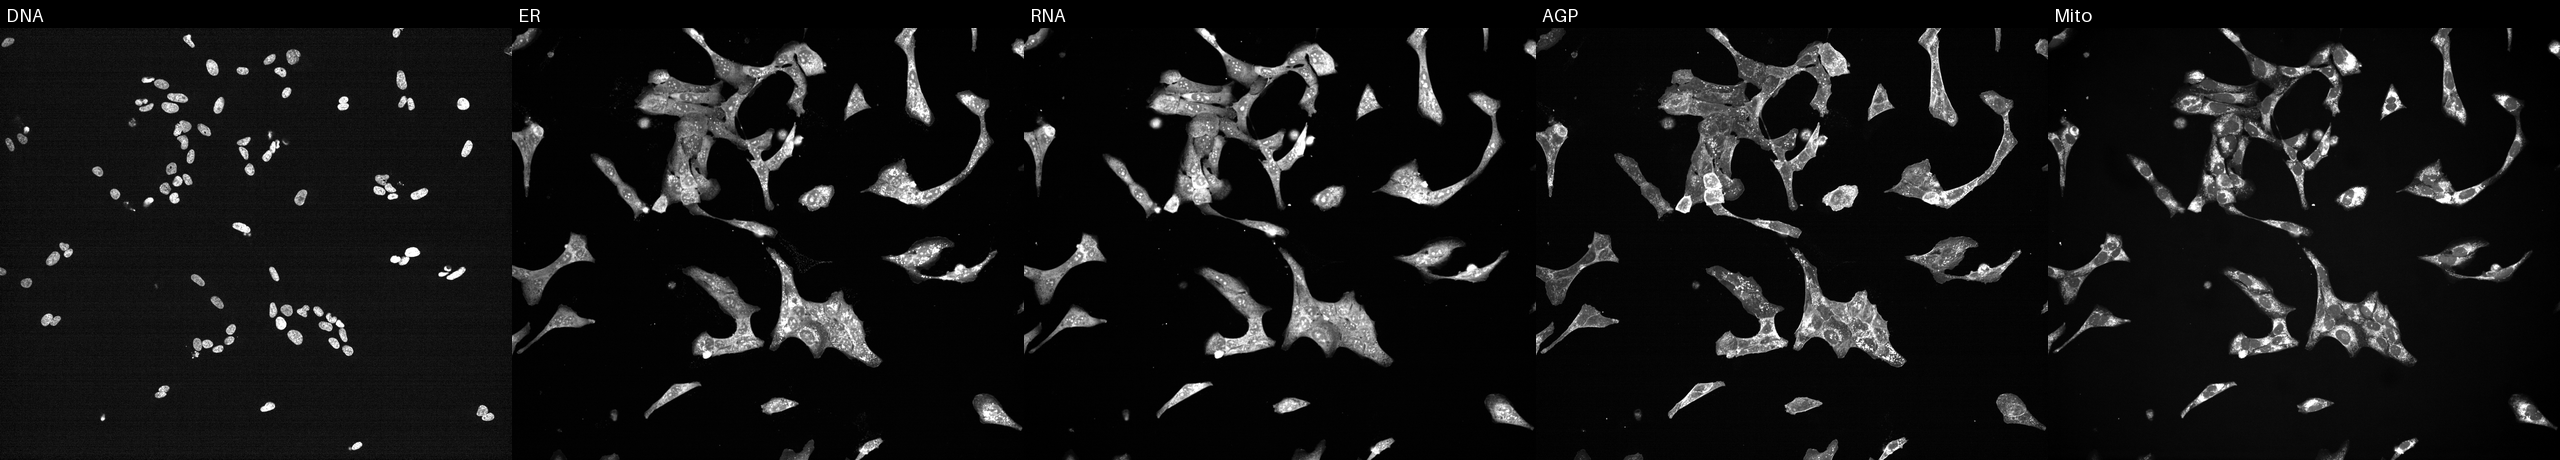
Five-channel Cell Painting image of U2OS cells exposed to a small-molecule compound (JUMP id JCP2022_092256). Channels (left→right): DNA, ER, RNA, AGP, and Mito. Source 7, plate CP3-SC1-25, well P01.